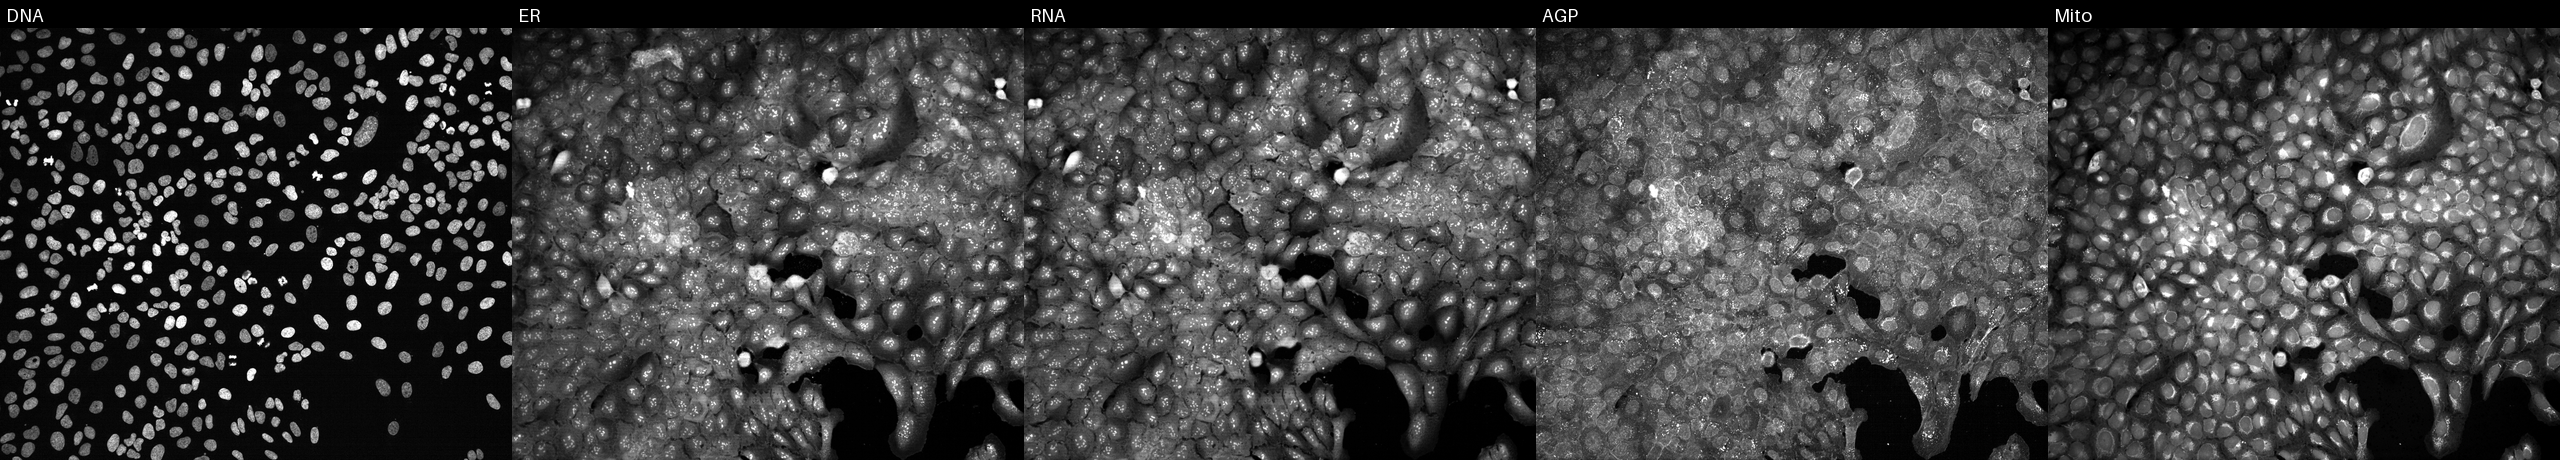
Five-channel Cell Painting image of U2OS cells CRISPR-edited to disrupt DNM1L. Panels show, left to right, Hoechst 33342, concanavalin A, SYTO 14, phalloidin and WGA, MitoTracker. Source 13, plate CP-CC9-R1-02, well P18.